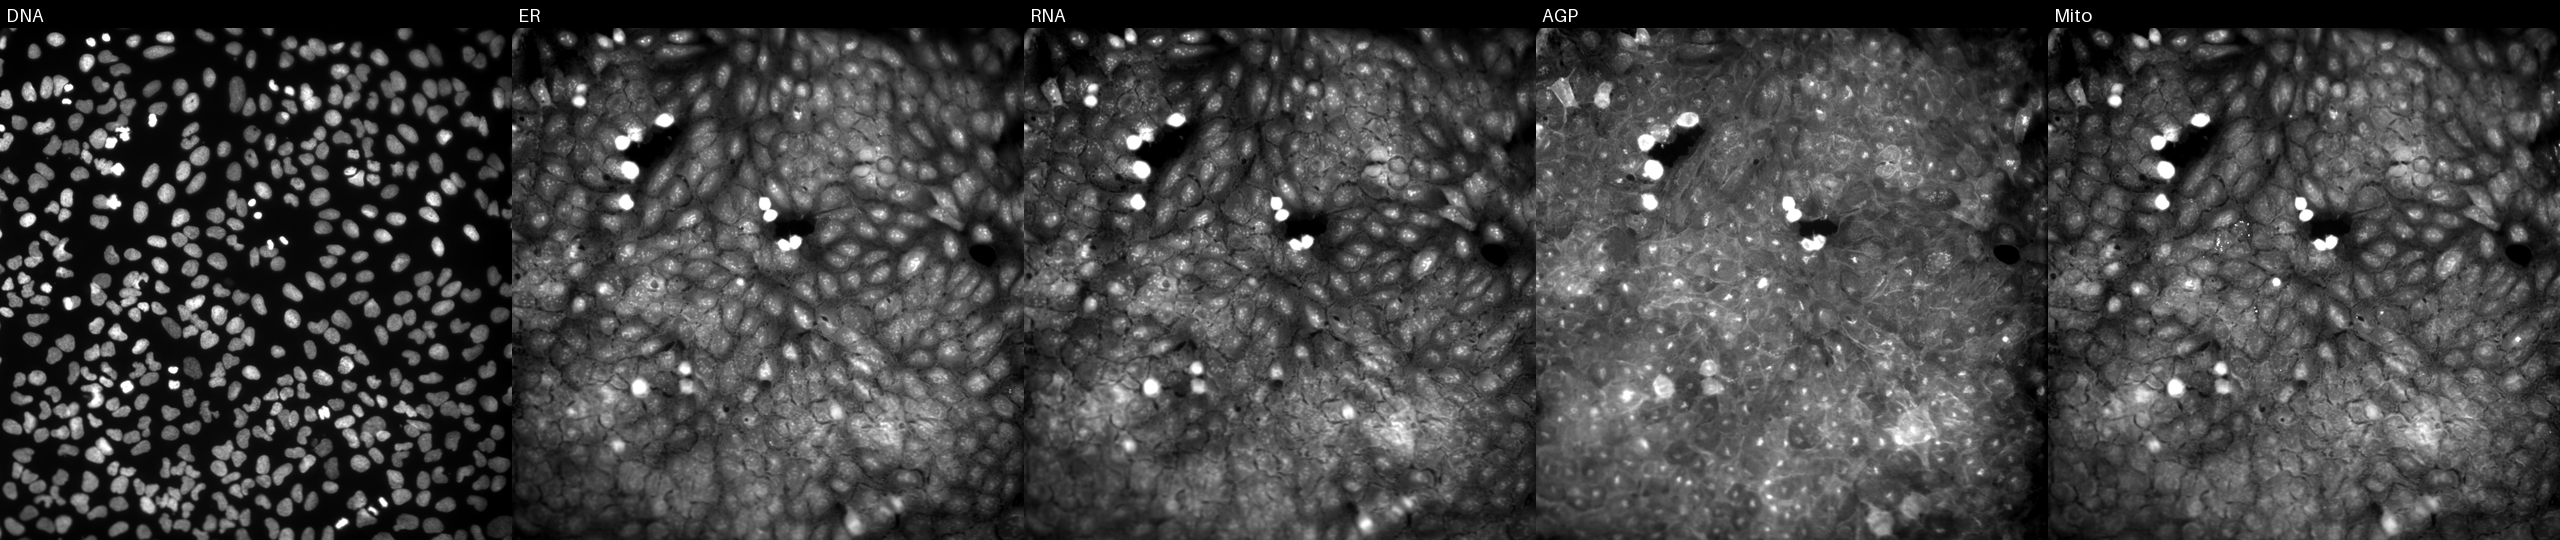
This image strip shows the five Cell Painting channels for a single field of U2OS cells exposed to a small-molecule compound [SMILES: CCOC(=O)c1ccc(N2N=C(C(F)(F)F)C(=CC=Cc3ccco3)C2=O)cc1]. Panels show, left to right, DNA (nuclei); ER (endoplasmic reticulum); RNA (nucleoli and cytoplasmic RNA); AGP (actin cytoskeleton, Golgi, and plasma membrane); Mito (mitochondria).